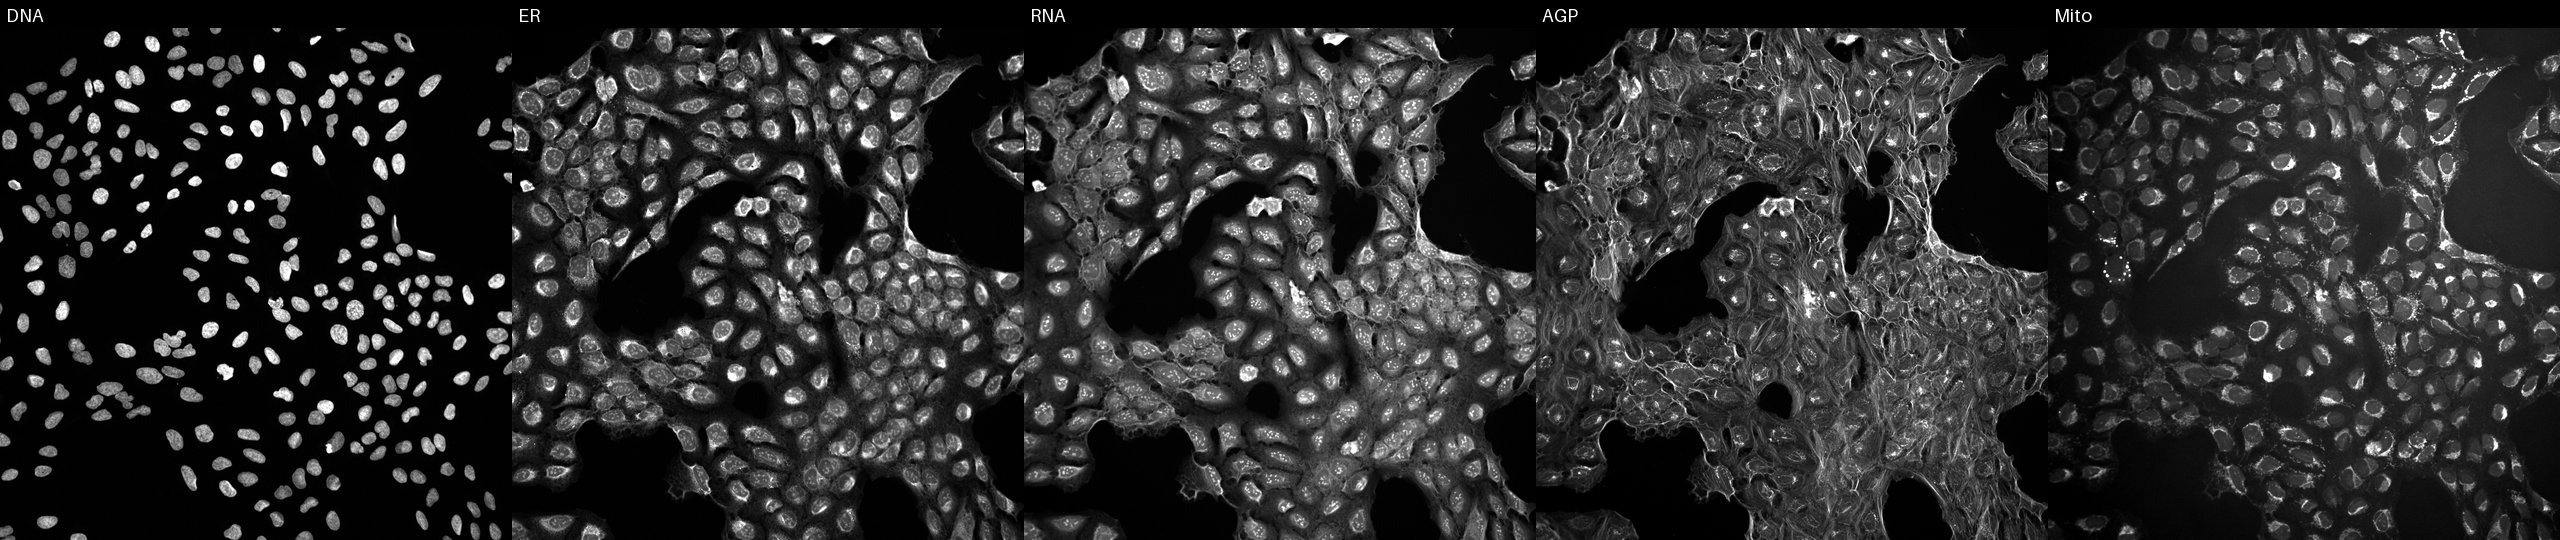
High-content fluorescence microscopy (Cell Painting). Cell line: U2OS. Perturbation: in an empty control well (no perturbation) (JUMP id JCP2022_999999). Channels (left→right): DNA (nuclei); ER (endoplasmic reticulum); RNA (nucleoli and cytoplasmic RNA); AGP (actin cytoskeleton, Golgi, and plasma membrane); Mito (mitochondria). Source 10, plate Dest210531-152324, well P16.